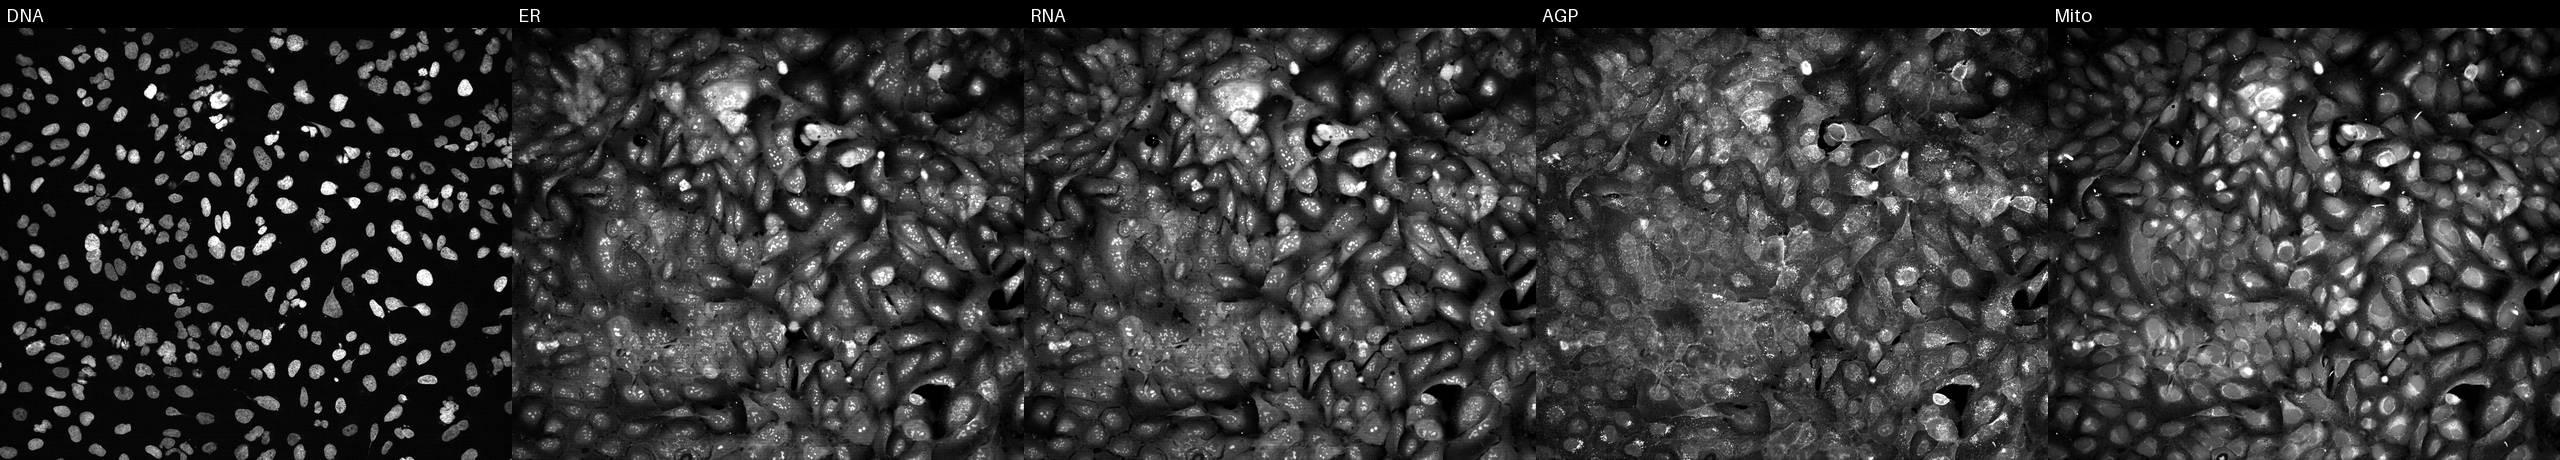
JUMP Cell Painting — CRISPR plate. U2OS cells following CRISPR knockout of TOP2A. The five panels, left to right, show DNA (nuclei); ER (endoplasmic reticulum); RNA (nucleoli and cytoplasmic RNA); AGP (actin cytoskeleton, Golgi, and plasma membrane); Mito (mitochondria).